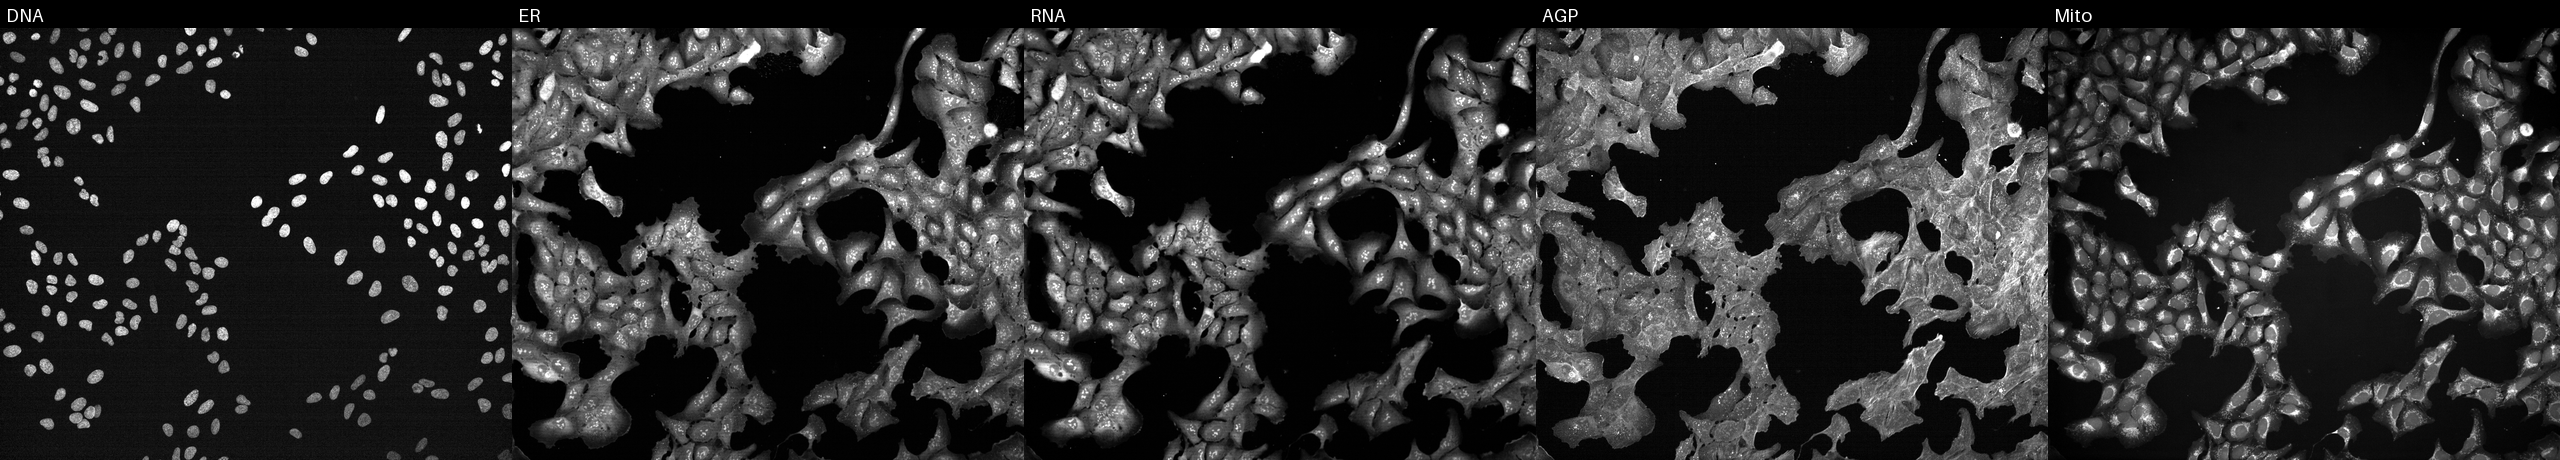
Five-channel Cell Painting image of U2OS cells treated with a small-molecule compound (InChIKey VGZSUPCWNCWDAN-UHFFFAOYSA-N) (JUMP id JCP2022_093901). The five panels, left to right, show DNA (nuclei); ER (endoplasmic reticulum); RNA (nucleoli and cytoplasmic RNA); AGP (actin cytoskeleton, Golgi, and plasma membrane); Mito (mitochondria).